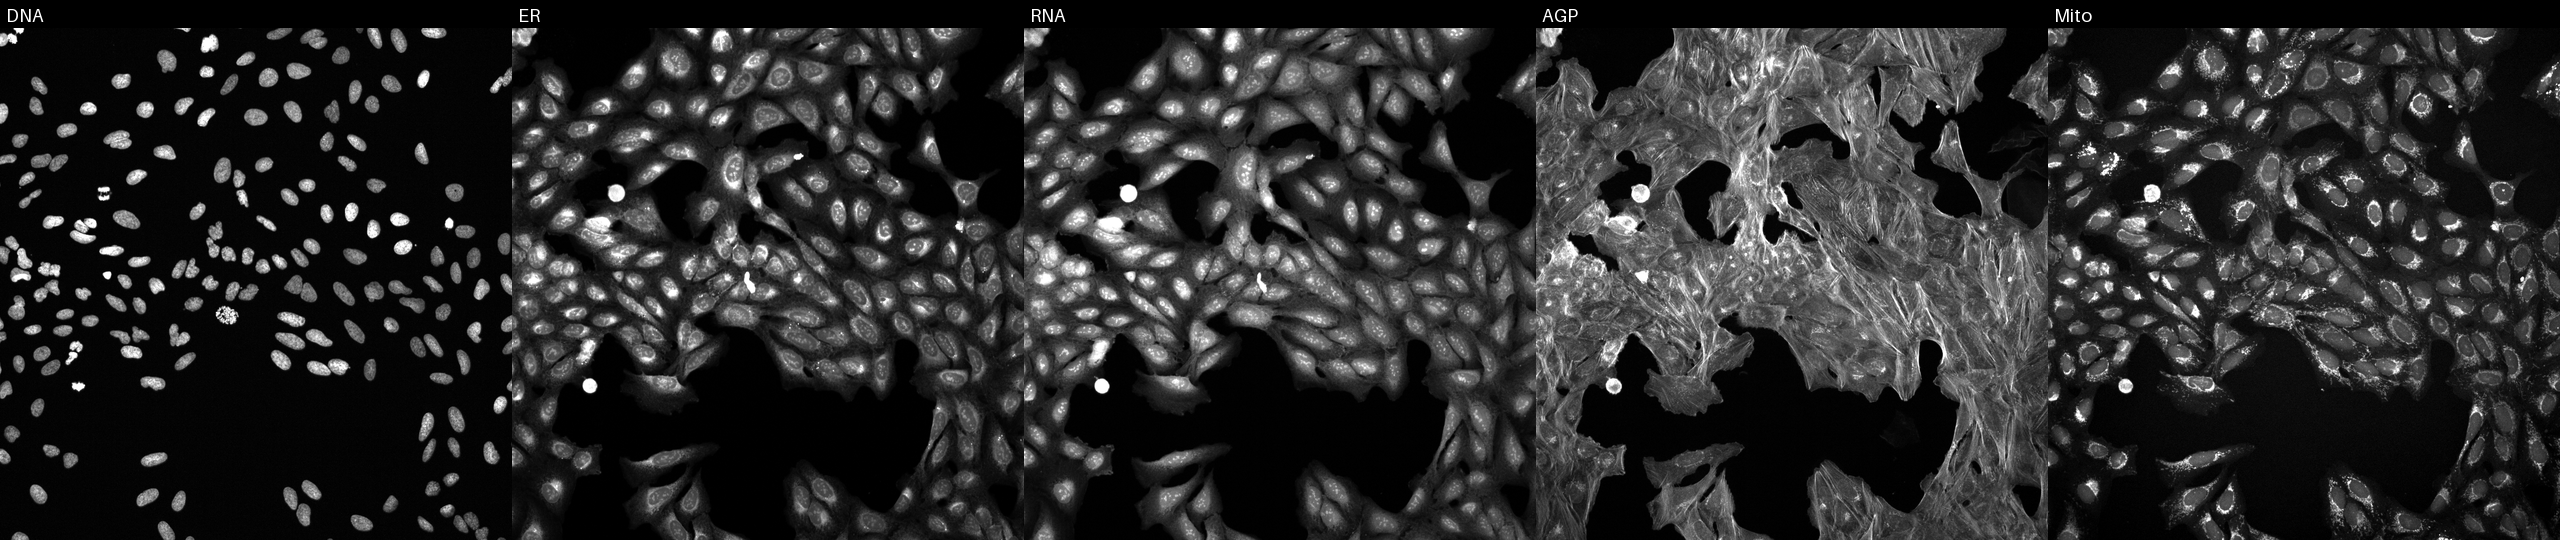
JUMP Cell Painting — TARGET2 plate. U2OS cells treated with a small-molecule compound (InChIKey WXXSNCNJFUAIDG-UHFFFAOYSA-N). The five panels, left to right, show Hoechst 33342, concanavalin A, SYTO 14, phalloidin and WGA, MitoTracker.